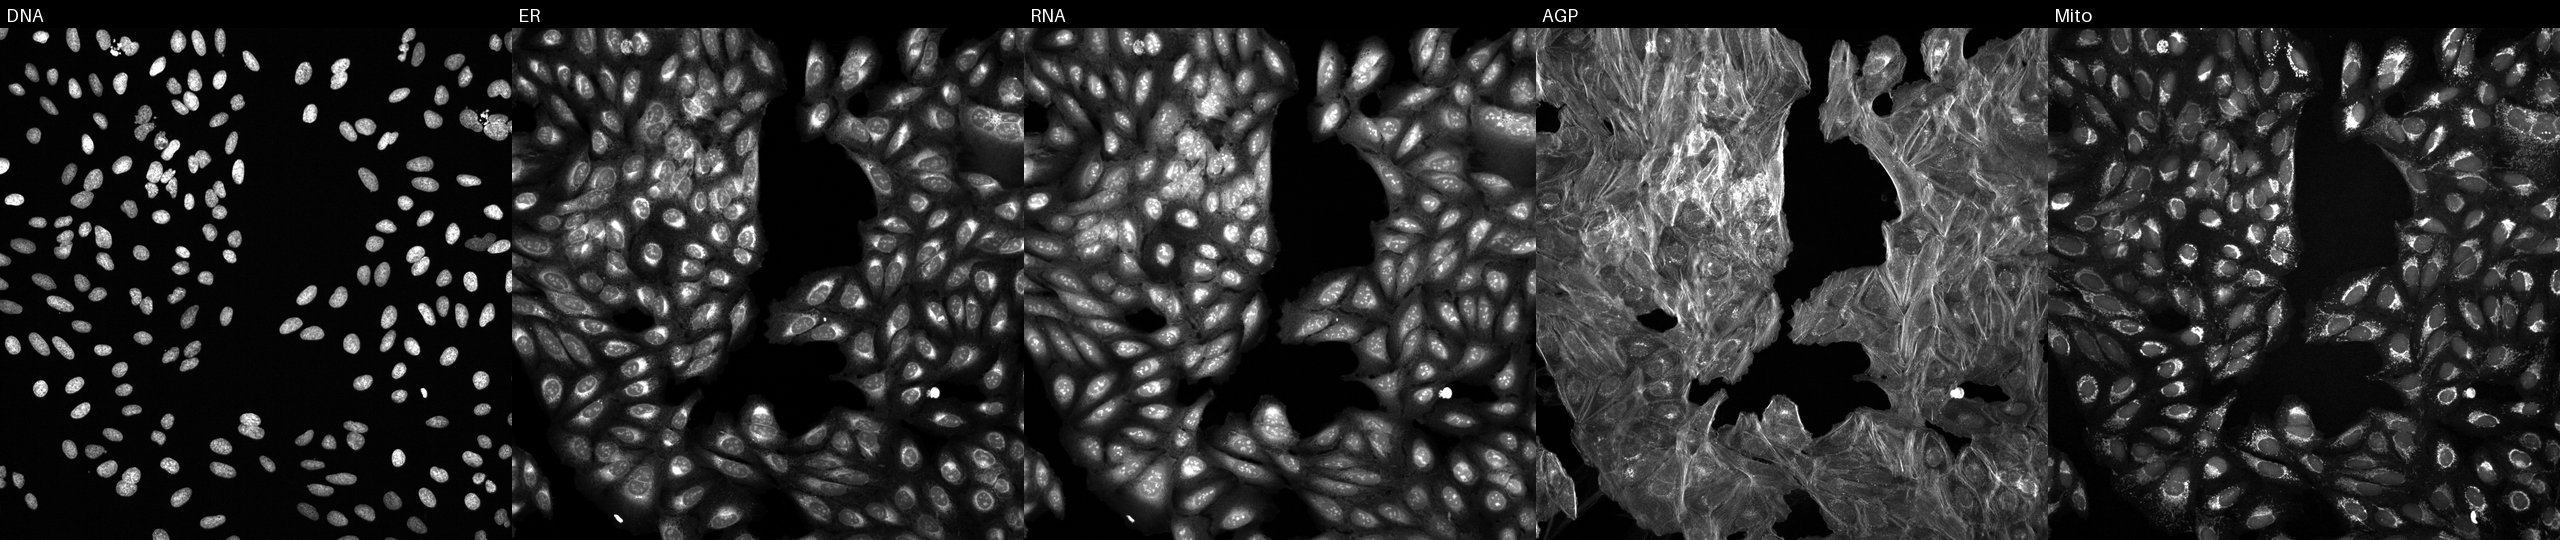
High-content fluorescence microscopy (Cell Painting). Cell line: U2OS. Perturbation: exposed to a small-molecule compound (JUMP id JCP2022_060040). Panels show, left to right, Hoechst 33342, concanavalin A, SYTO 14, phalloidin and WGA, MitoTracker. Source 6, plate 110000293081, well H21.